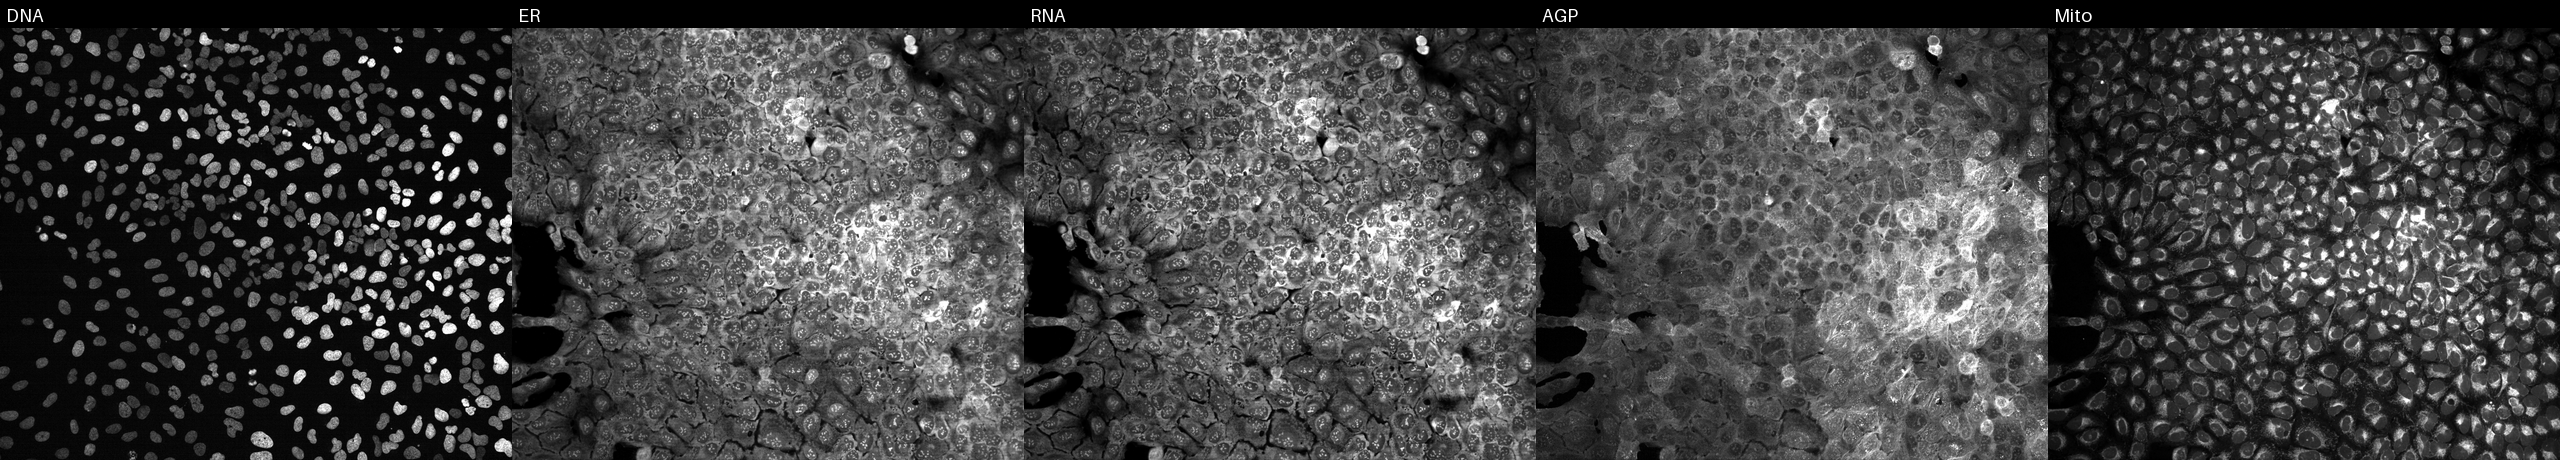
High-content fluorescence microscopy (Cell Painting). Cell line: U2OS. Perturbation: with a non-targeting CRISPR guide (negative control). The five panels, left to right, show Hoechst 33342, concanavalin A, SYTO 14, phalloidin and WGA, MitoTracker.